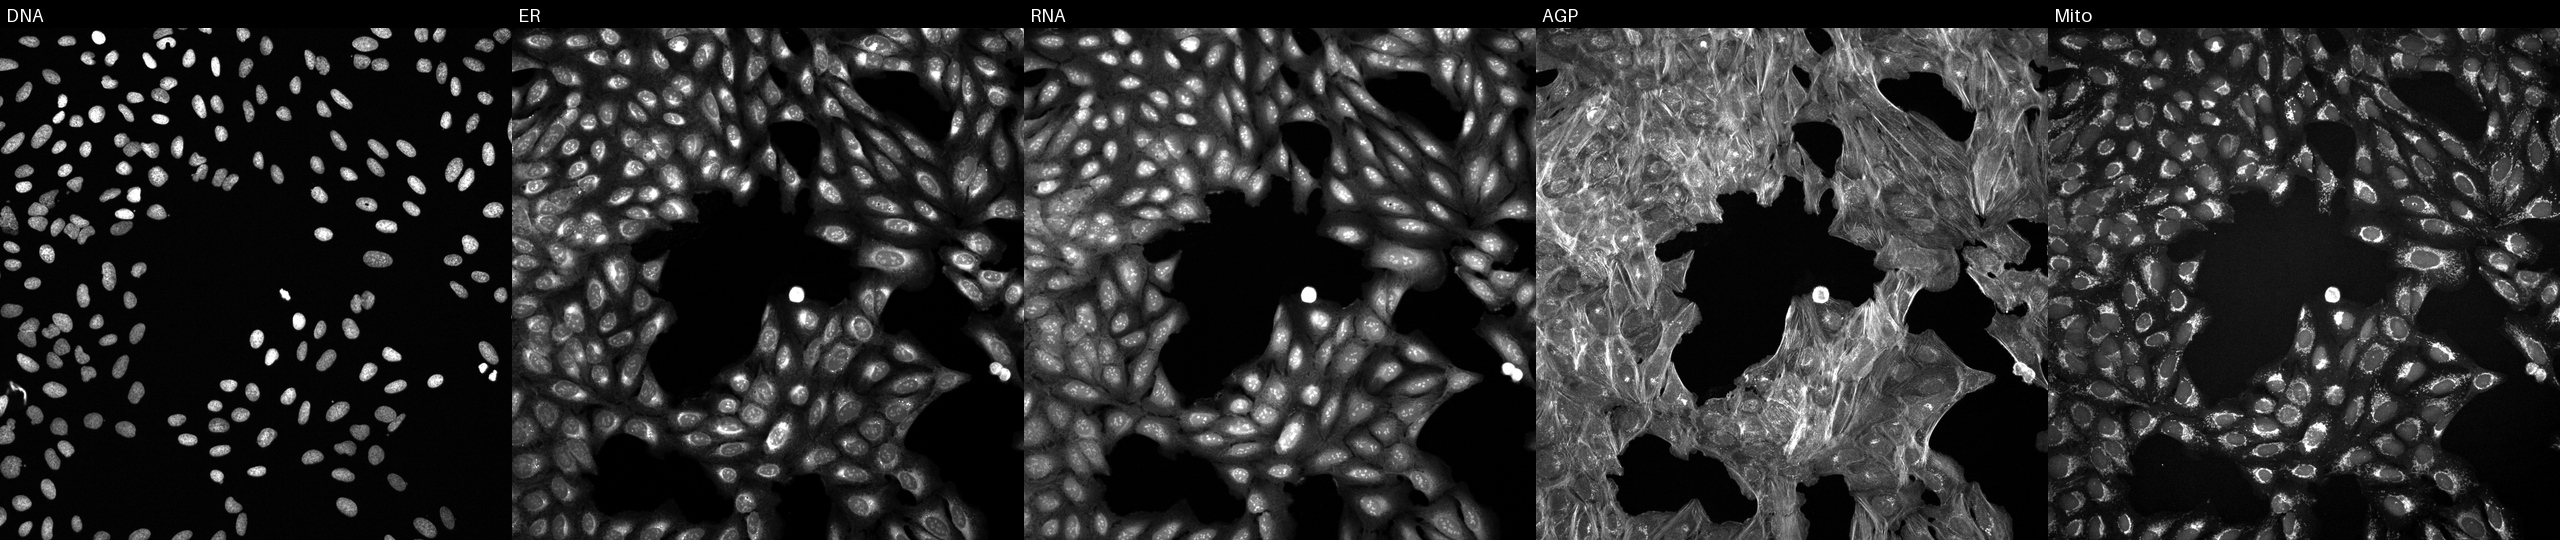
JUMP Cell Painting — COMPOUND plate. U2OS cells perturbed with a small-molecule compound (JUMP id JCP2022_107212). From left to right: DNA (nuclei); ER (endoplasmic reticulum); RNA (nucleoli and cytoplasmic RNA); AGP (actin cytoskeleton, Golgi, and plasma membrane); Mito (mitochondria). Source 6, plate 110000293082, well B19.